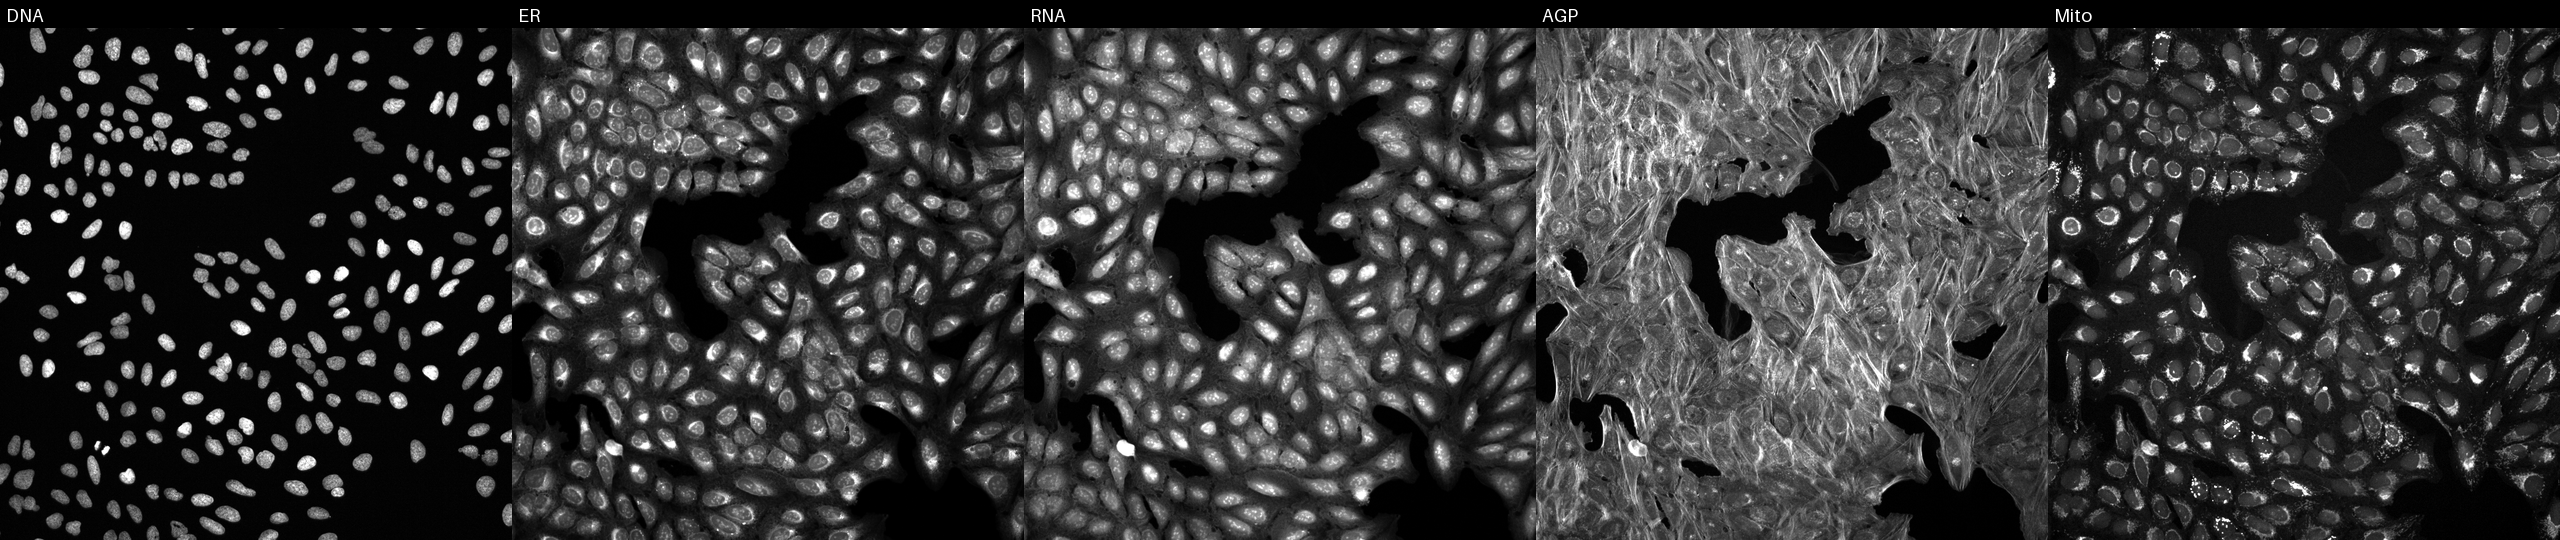
High-content fluorescence microscopy (Cell Painting). Cell line: U2OS. Perturbation: perturbed with a small-molecule compound (InChIKey DNXFTEDLILOLMJ-UHFFFAOYSA-N) (JUMP id JCP2022_017096). Channels (left→right): Hoechst 33342, concanavalin A, SYTO 14, phalloidin and WGA, MitoTracker. Source 6, plate 110000293082, well K13.